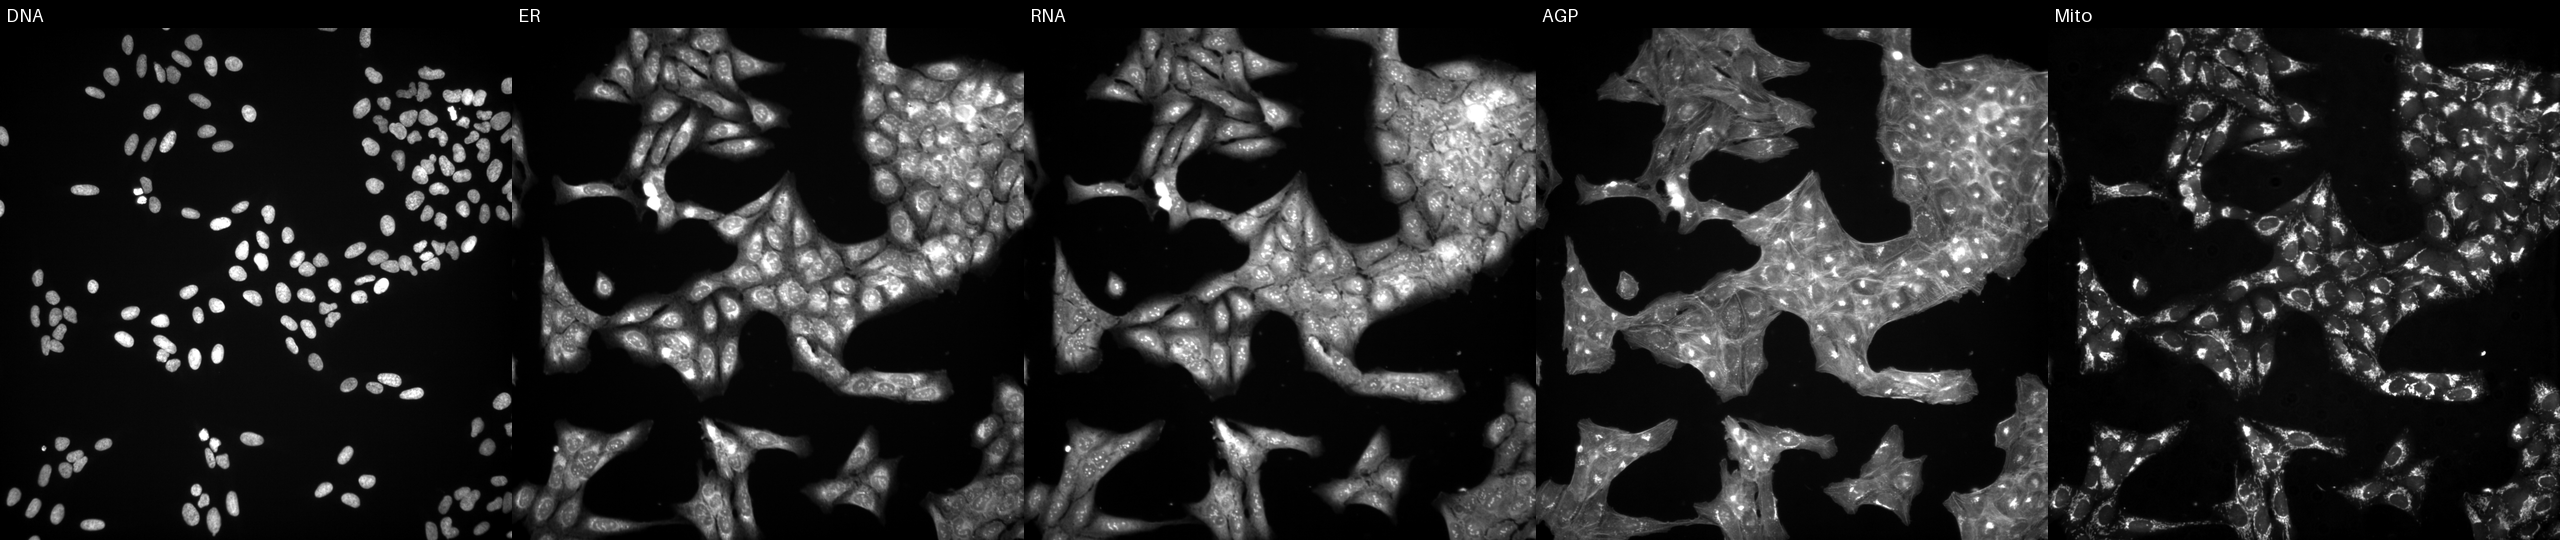
JUMP Cell Painting — COMPOUND plate. U2OS cells perturbed with a small-molecule compound (InChIKey COKKEDFRLJBXCQ-UHFFFAOYSA-N). The five panels, left to right, show Hoechst 33342, concanavalin A, SYTO 14, phalloidin and WGA, MitoTracker.